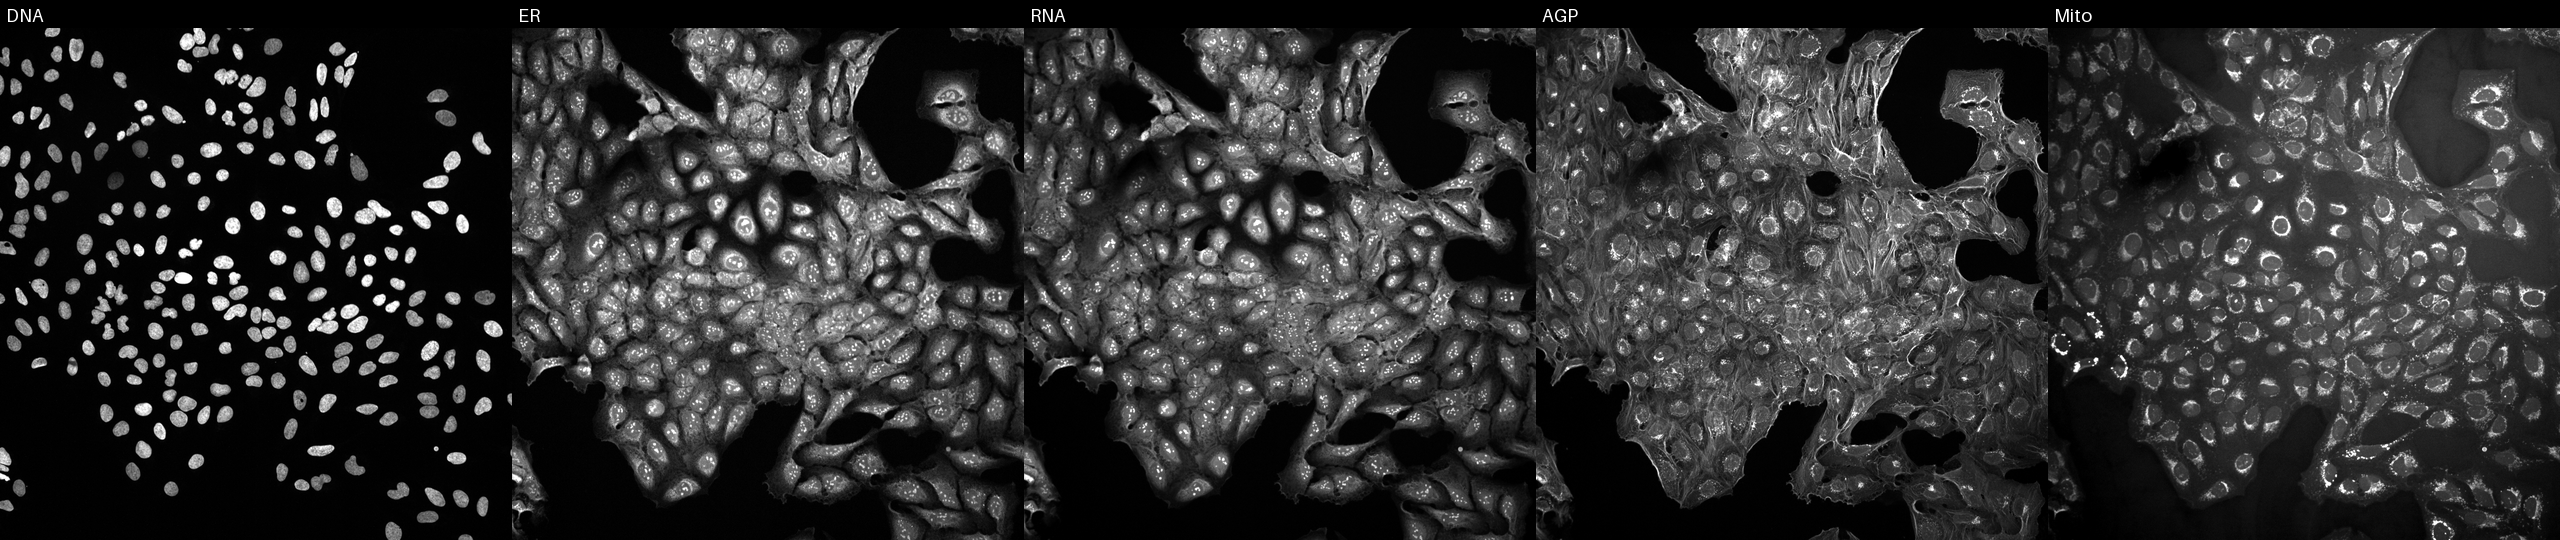
Five-channel Cell Painting image of U2OS cells untreated (empty-well control) (JUMP id JCP2022_999999). From left to right: DNA, ER, RNA, AGP, and Mito.